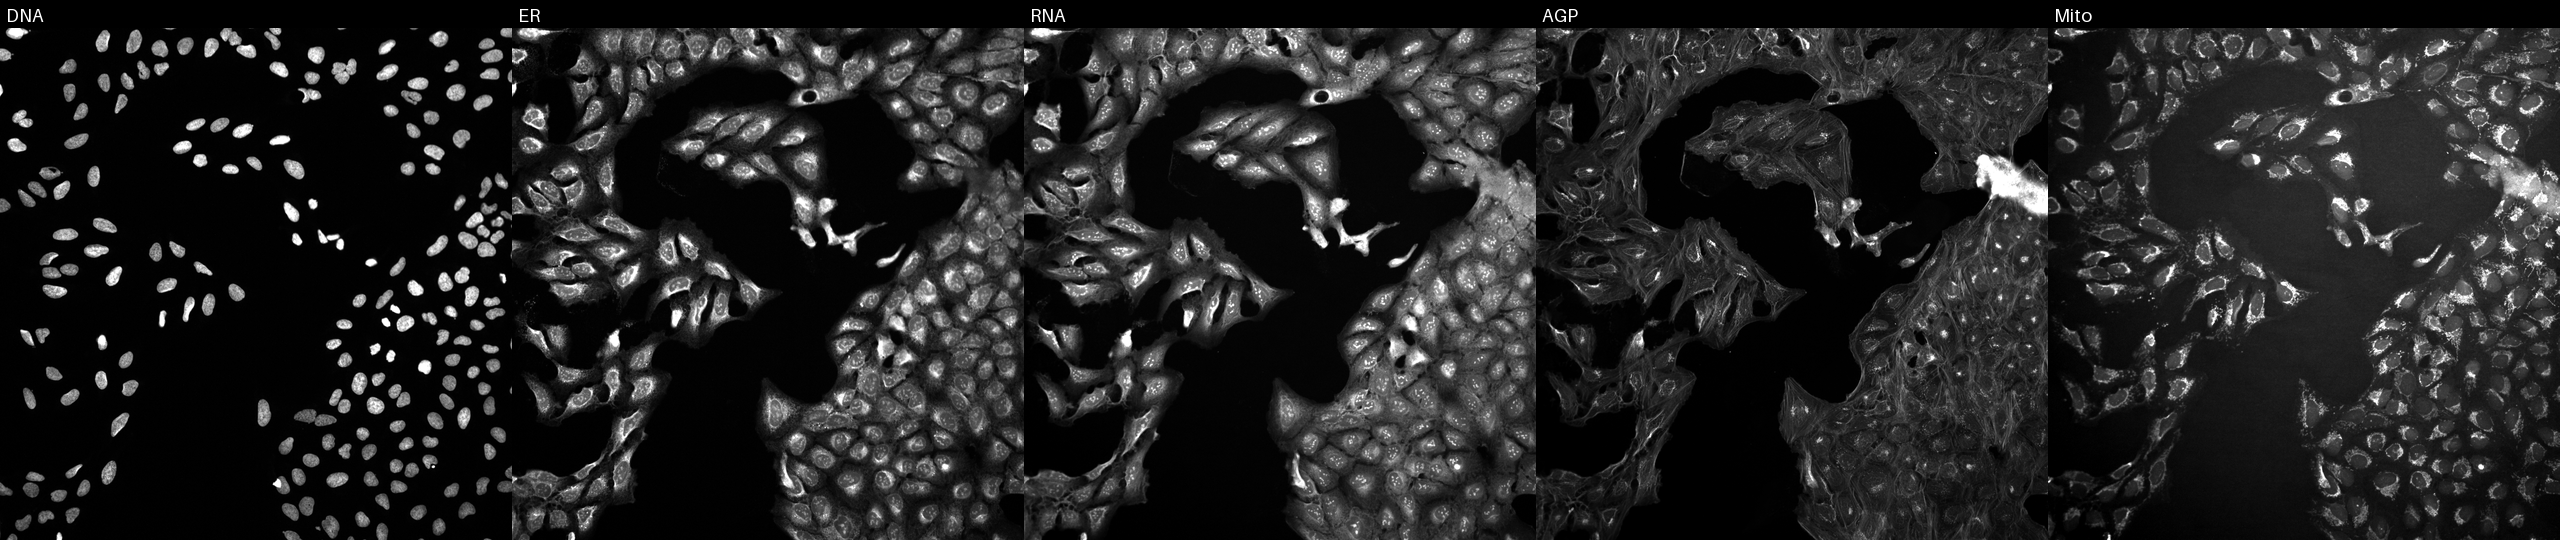
Five-channel Cell Painting image of U2OS cells untreated (empty-well control) (JUMP id JCP2022_999999). Channels (left→right): DNA, ER, RNA, AGP, and Mito. Source 10, plate Dest210531-152324, well F10.